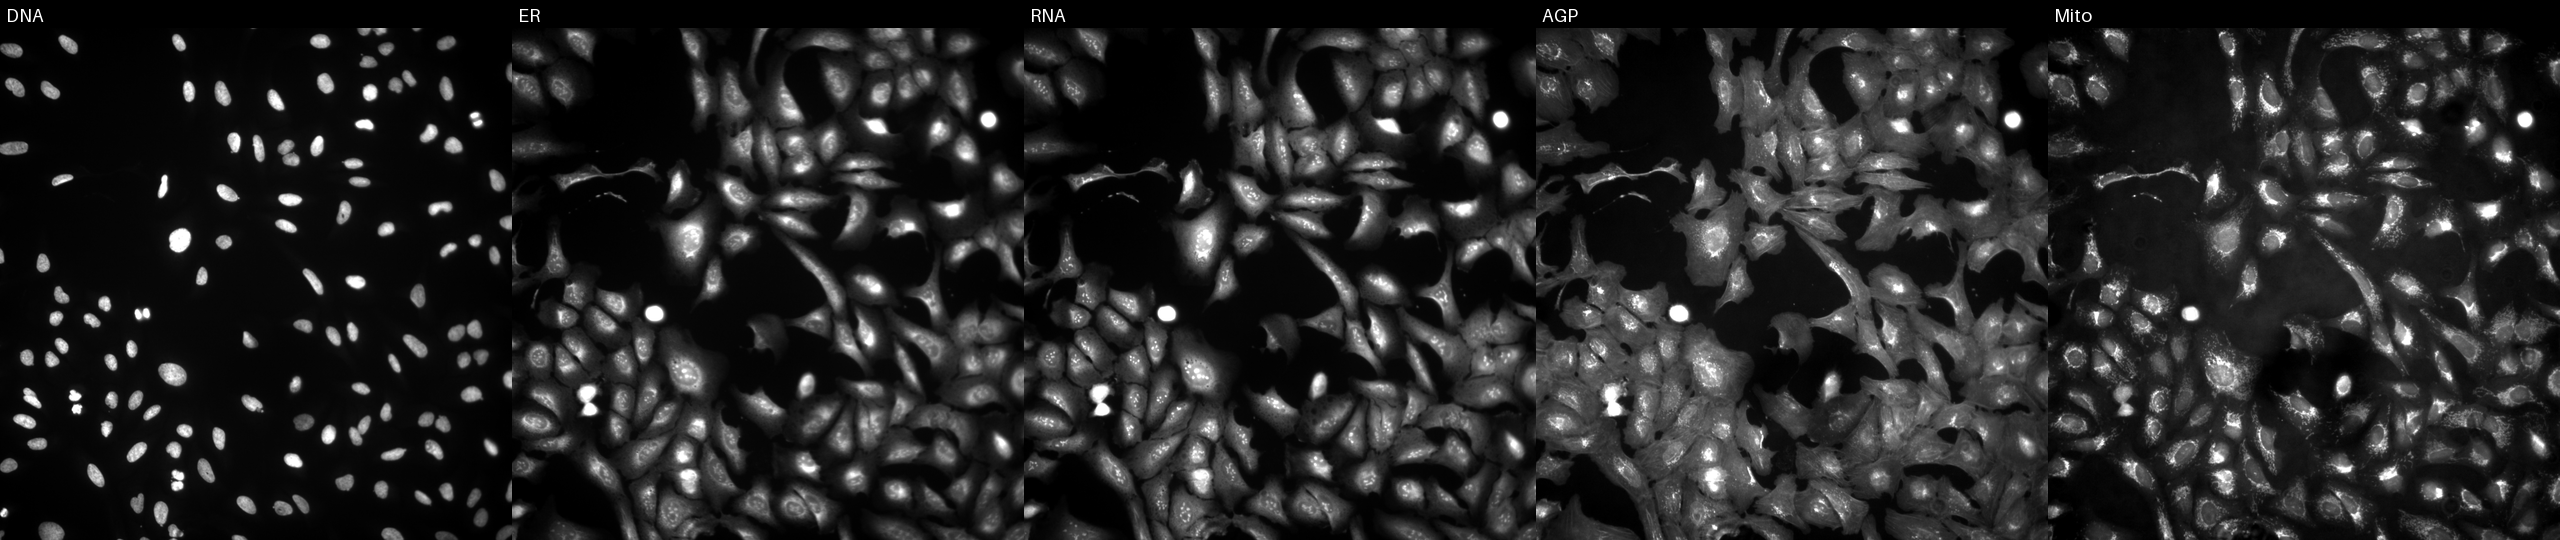
This image strip shows the five Cell Painting channels for a single field of U2OS cells overexpressing TM4SF20 via ORF transduction (JUMP id JCP2022_908373). From left to right: DNA (nuclei); ER (endoplasmic reticulum); RNA (nucleoli and cytoplasmic RNA); AGP (actin cytoskeleton, Golgi, and plasma membrane); Mito (mitochondria).